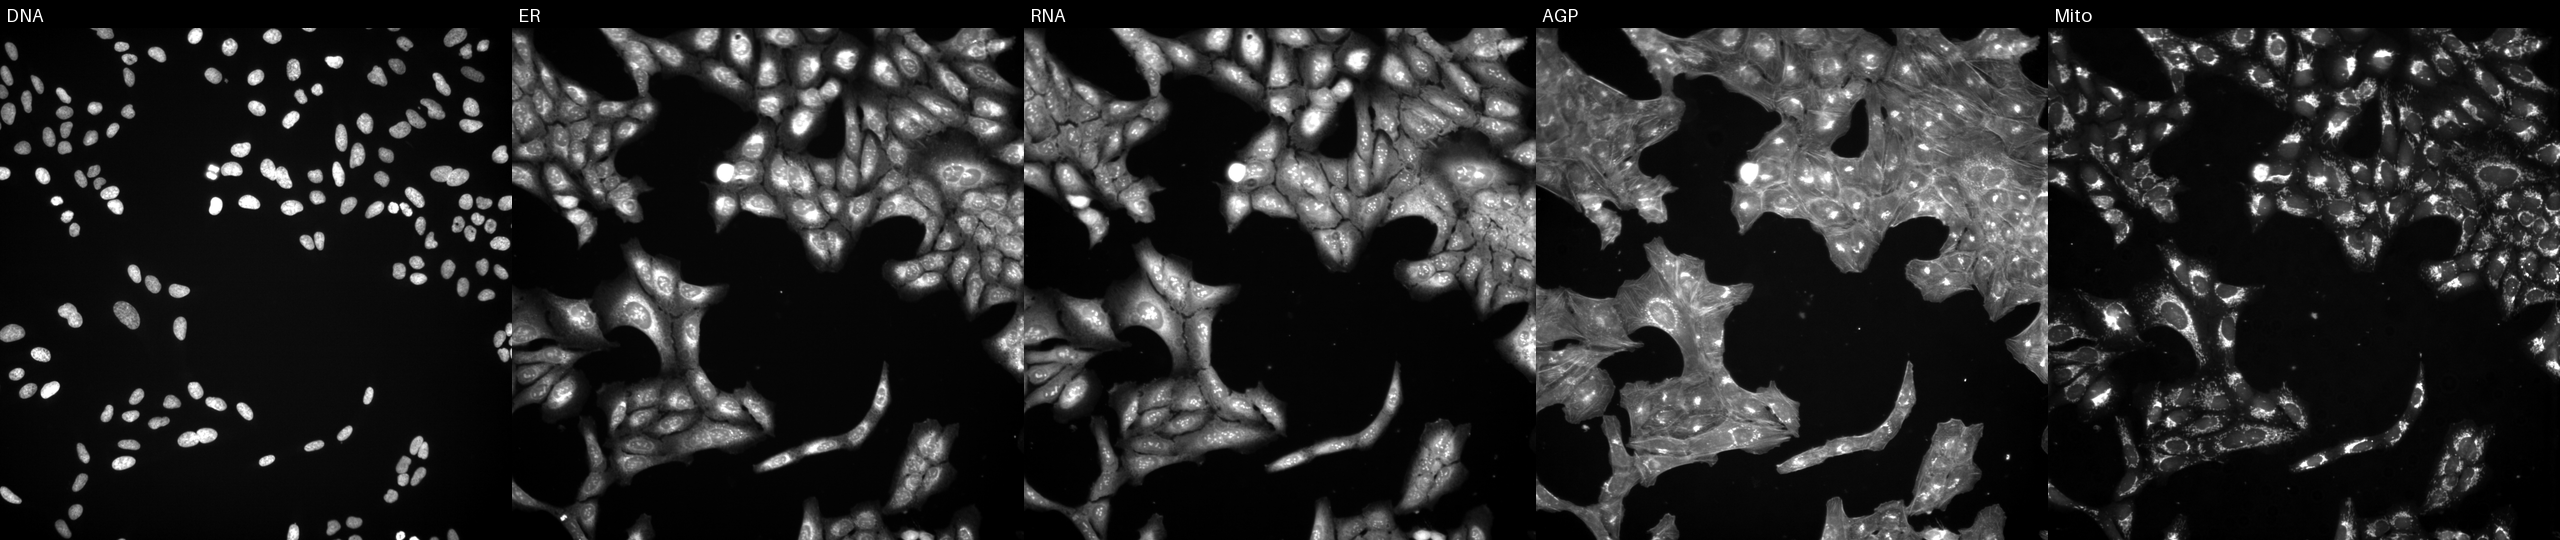
This image strip shows the five Cell Painting channels for a single field of U2OS cells exposed to a small-molecule compound (InChIKey YIFZDTTXNYWSDI-UHFFFAOYSA-N). Channels (left→right): DNA (nuclei); ER (endoplasmic reticulum); RNA (nucleoli and cytoplasmic RNA); AGP (actin cytoskeleton, Golgi, and plasma membrane); Mito (mitochondria).